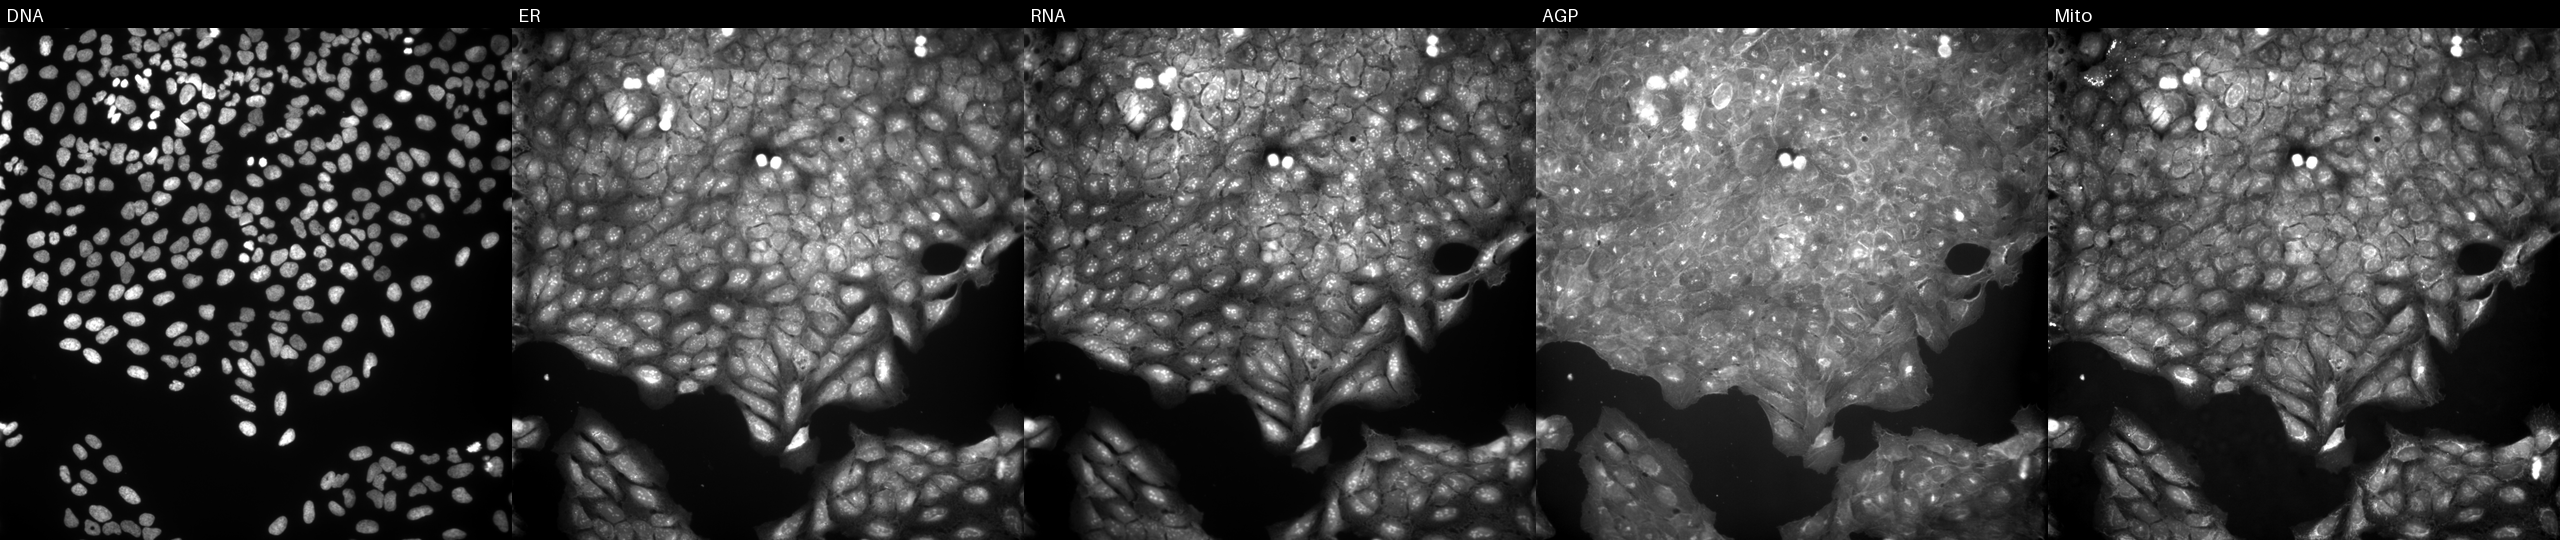
This image strip shows the five Cell Painting channels for a single field of U2OS cells perturbed with a small-molecule compound. Channels (left→right): DNA (nuclei); ER (endoplasmic reticulum); RNA (nucleoli and cytoplasmic RNA); AGP (actin cytoskeleton, Golgi, and plasma membrane); Mito (mitochondria).